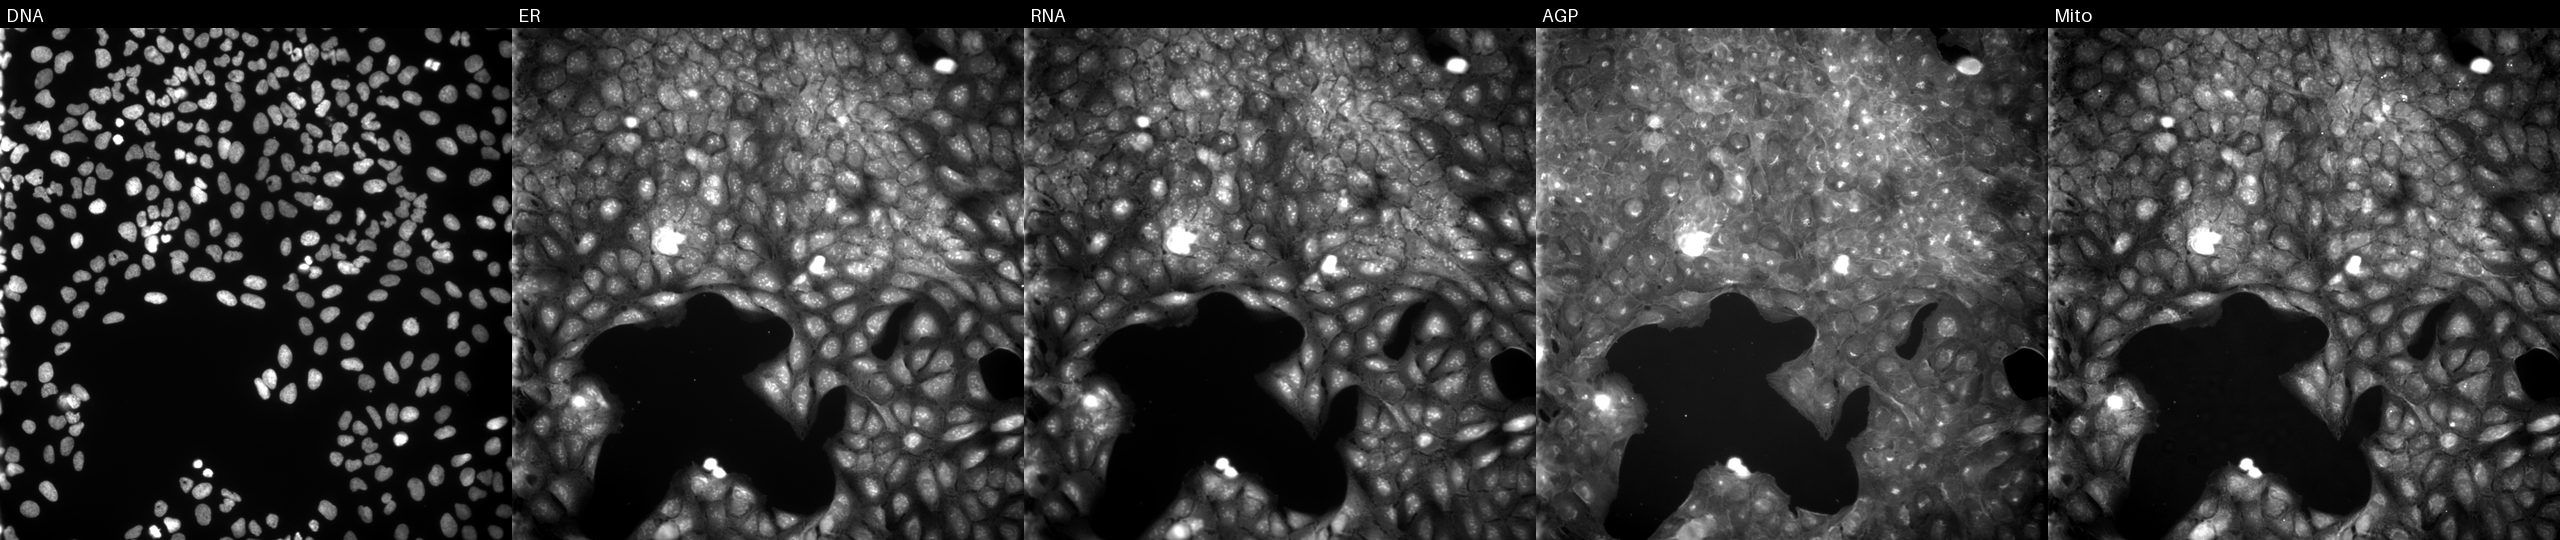
U2OS cells, Cell Painting assay, treated with DMSO vehicle only (negative control) (JUMP id JCP2022_033924). The five panels, left to right, show DNA (nuclei); ER (endoplasmic reticulum); RNA (nucleoli and cytoplasmic RNA); AGP (actin cytoskeleton, Golgi, and plasma membrane); Mito (mitochondria). Each panel is percentile-stretched 16-bit fluorescence.